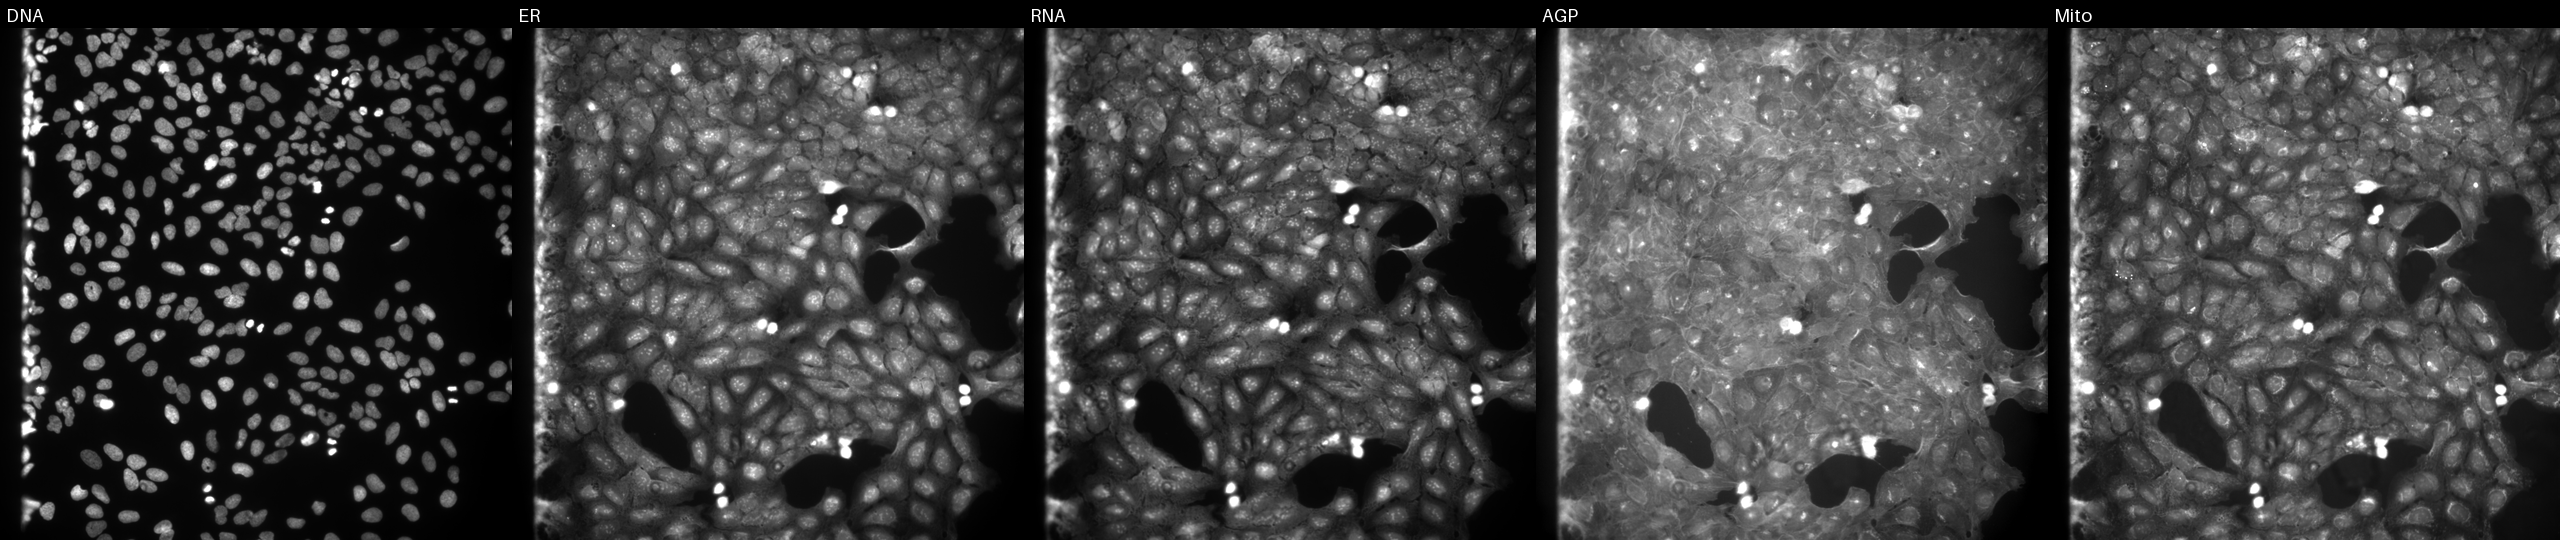
U2OS cells, Cell Painting assay, treated with a small-molecule compound (InChIKey MFAVIDJURXQHIW-UHFFFAOYSA-N) [SMILES: Cn1c(=O)[nH]c(=O)c2c1[nH]c(=NCc1ccccc1)n2Cc1ccc(F)cc1]. From left to right: DNA (nuclei); ER (endoplasmic reticulum); RNA (nucleoli and cytoplasmic RNA); AGP (actin cytoskeleton, Golgi, and plasma membrane); Mito (mitochondria). Each panel is percentile-stretched 16-bit fluorescence. Source 9, plate GR00003382, well C13.